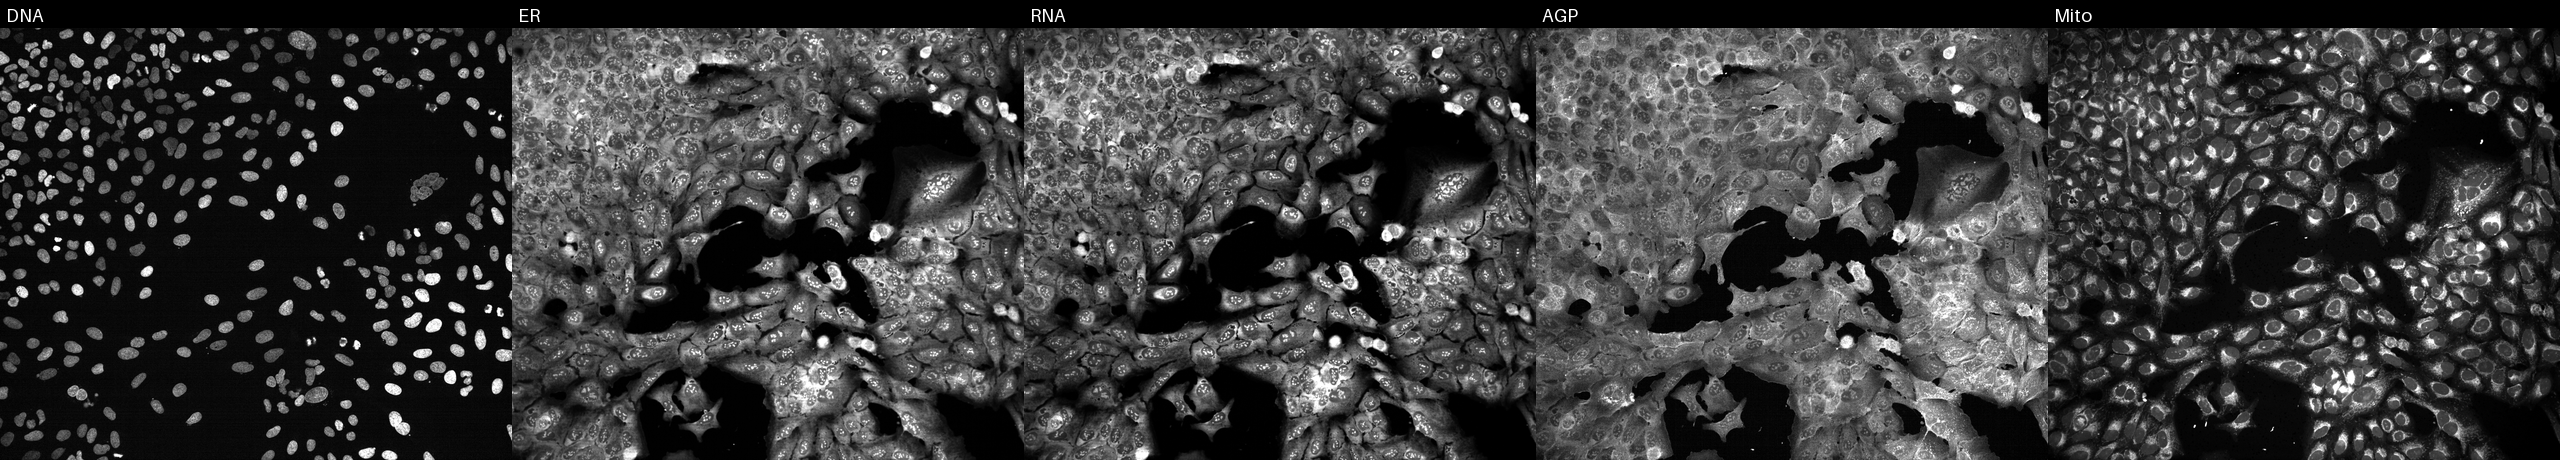
JUMP Cell Painting — CRISPR plate. U2OS cells CRISPR-edited to disrupt DAB2 (JUMP id JCP2022_801667). From left to right: DNA, ER, RNA, AGP, and Mito.